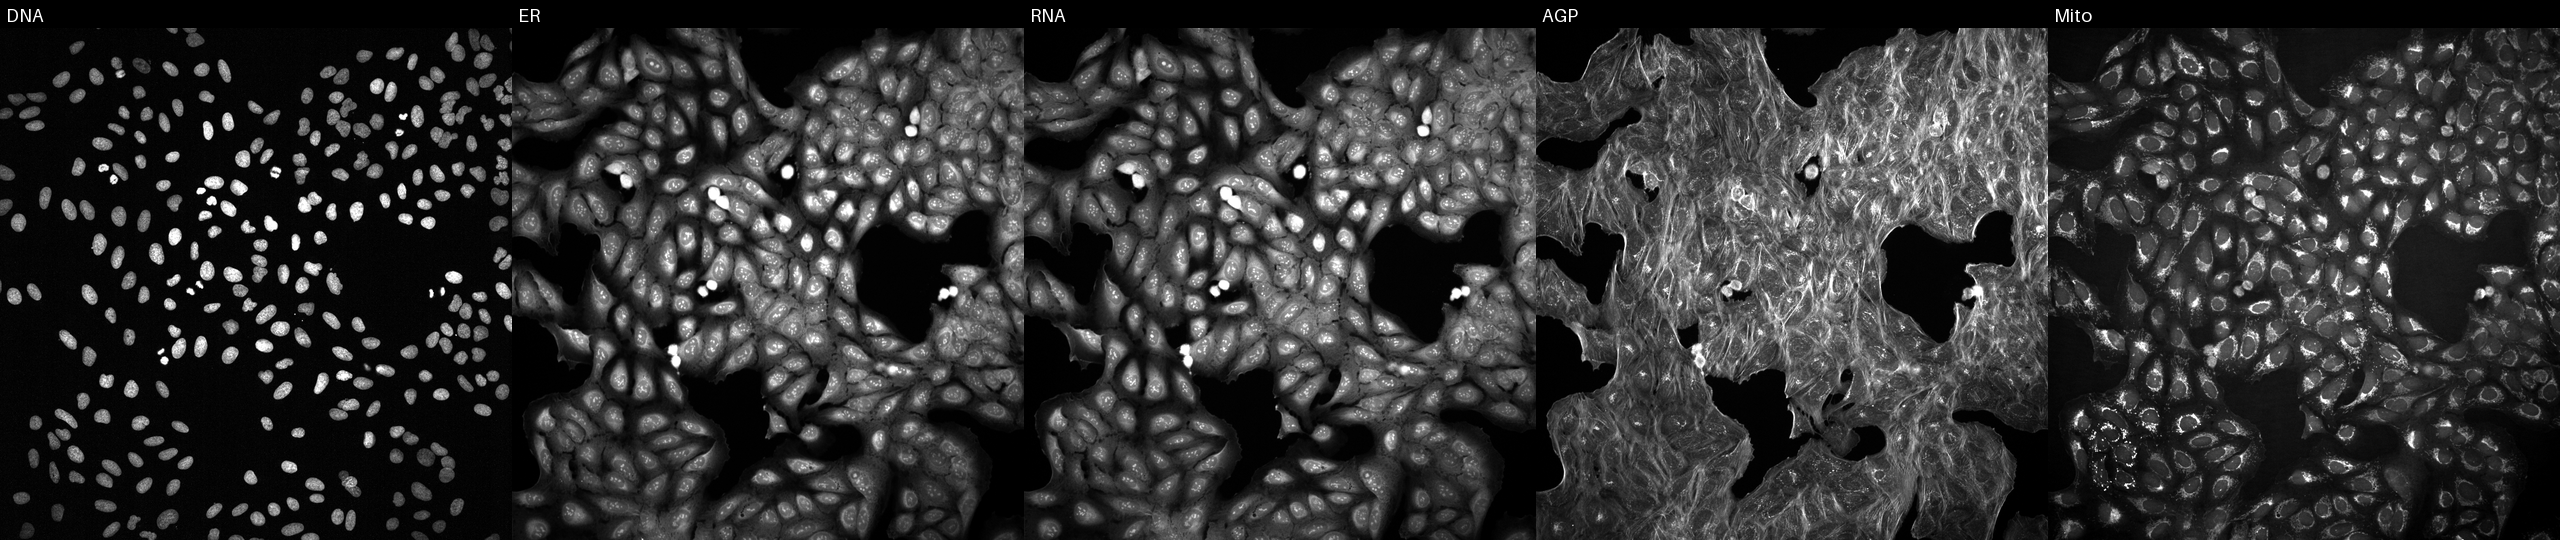
U2OS cells, Cell Painting assay, perturbed with a small-molecule compound [SMILES: Cc1cc(C(=O)NC(c2ccccc2)c2ccccc2)no1] (JUMP id JCP2022_082079). Channels (left→right): DNA (nuclei); ER (endoplasmic reticulum); RNA (nucleoli and cytoplasmic RNA); AGP (actin cytoskeleton, Golgi, and plasma membrane); Mito (mitochondria). Each panel is percentile-stretched 16-bit fluorescence. Source 2, plate 1053601763, well C15.